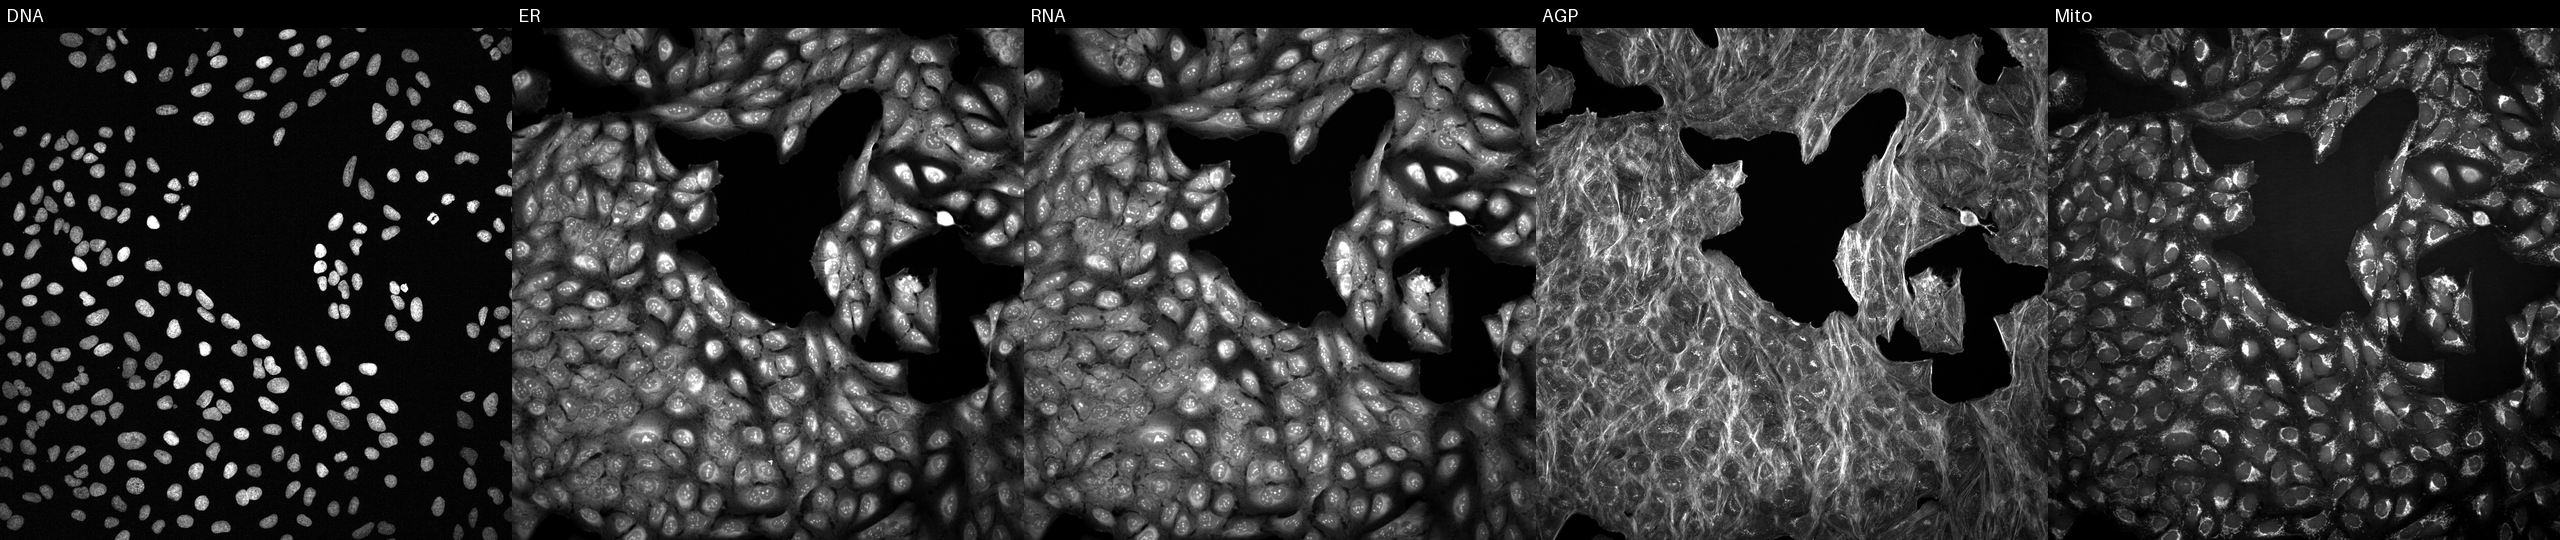
This image strip shows the five Cell Painting channels for a single field of U2OS cells with an unidentified perturbation (not annotated in JUMP metadata). The five panels, left to right, show DNA (nuclei); ER (endoplasmic reticulum); RNA (nucleoli and cytoplasmic RNA); AGP (actin cytoskeleton, Golgi, and plasma membrane); Mito (mitochondria).